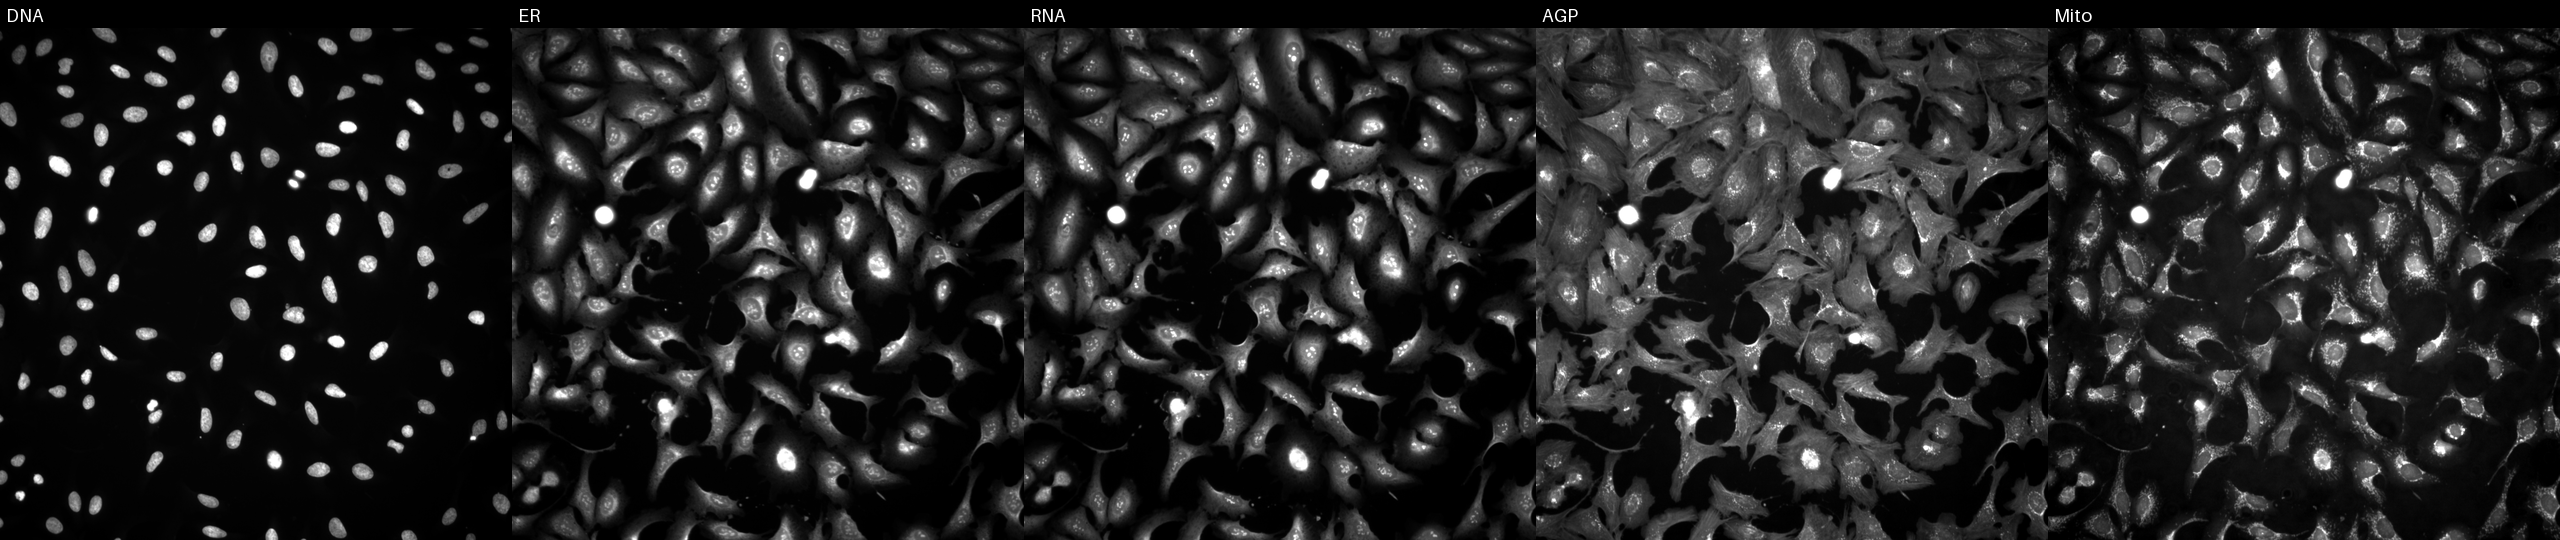
JUMP Cell Painting — ORF plate. U2OS cells overexpressing PFKFB1 via ORF transduction (JUMP id JCP2022_913768). From left to right: DNA, ER, RNA, AGP, and Mito.